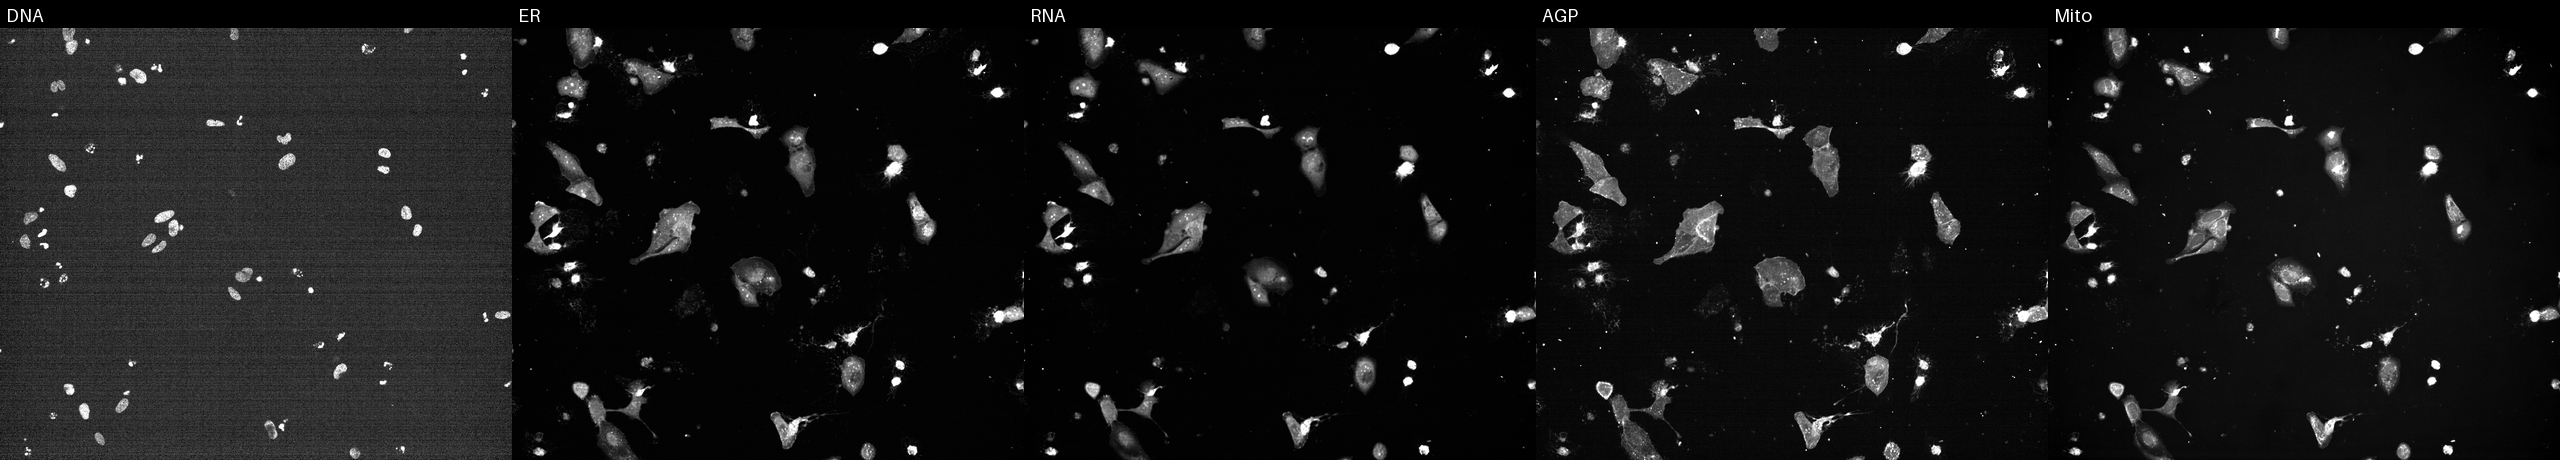
High-content fluorescence microscopy (Cell Painting). Cell line: U2OS. Perturbation: exposed to a small-molecule compound. Channels (left→right): DNA (nuclei); ER (endoplasmic reticulum); RNA (nucleoli and cytoplasmic RNA); AGP (actin cytoskeleton, Golgi, and plasma membrane); Mito (mitochondria). Source 7, plate CP1-SC1-25, well H08.